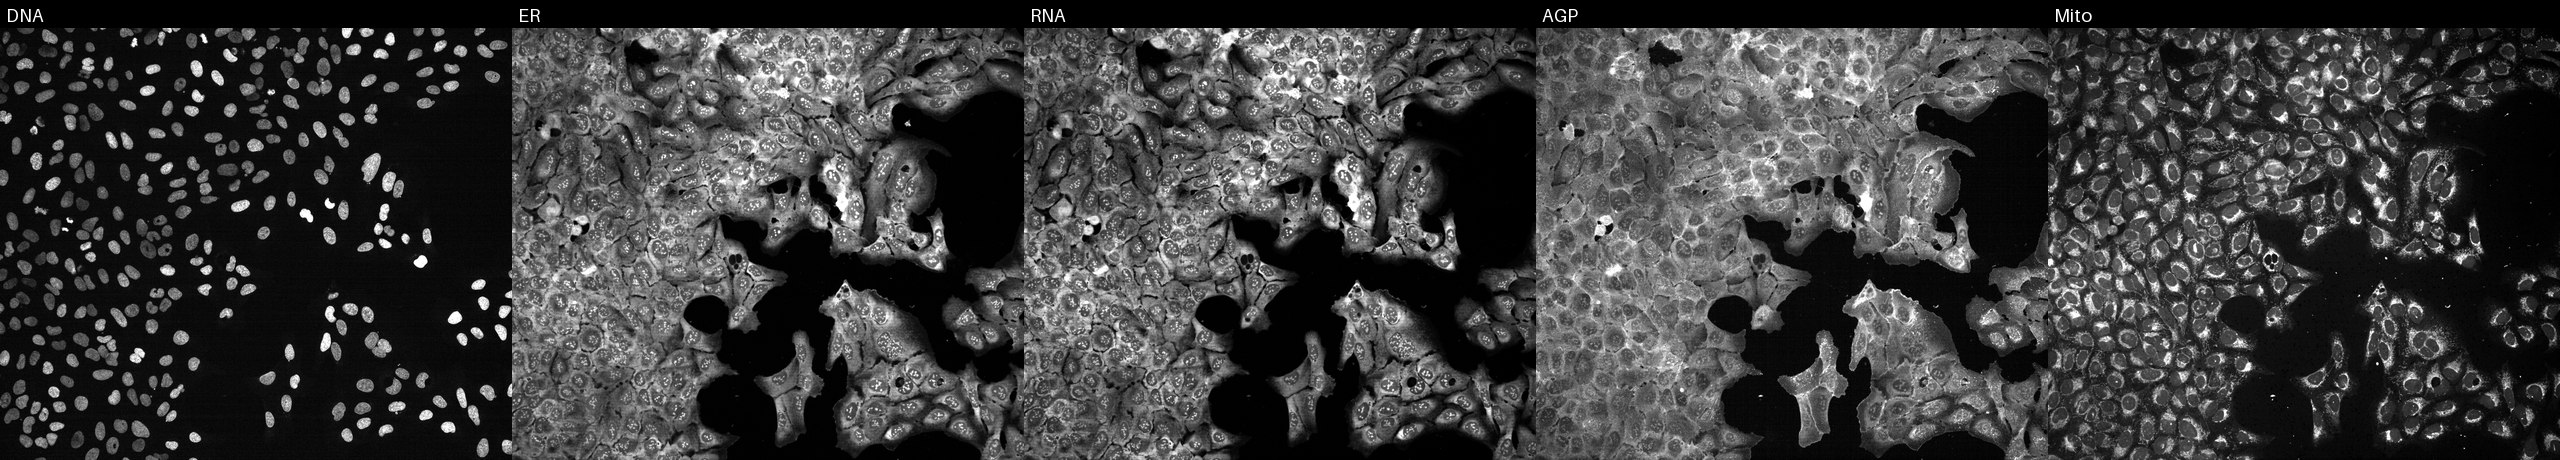
This image strip shows the five Cell Painting channels for a single field of U2OS cells with PLOD3 knocked out by CRISPR. From left to right: DNA, ER, RNA, AGP, and Mito.